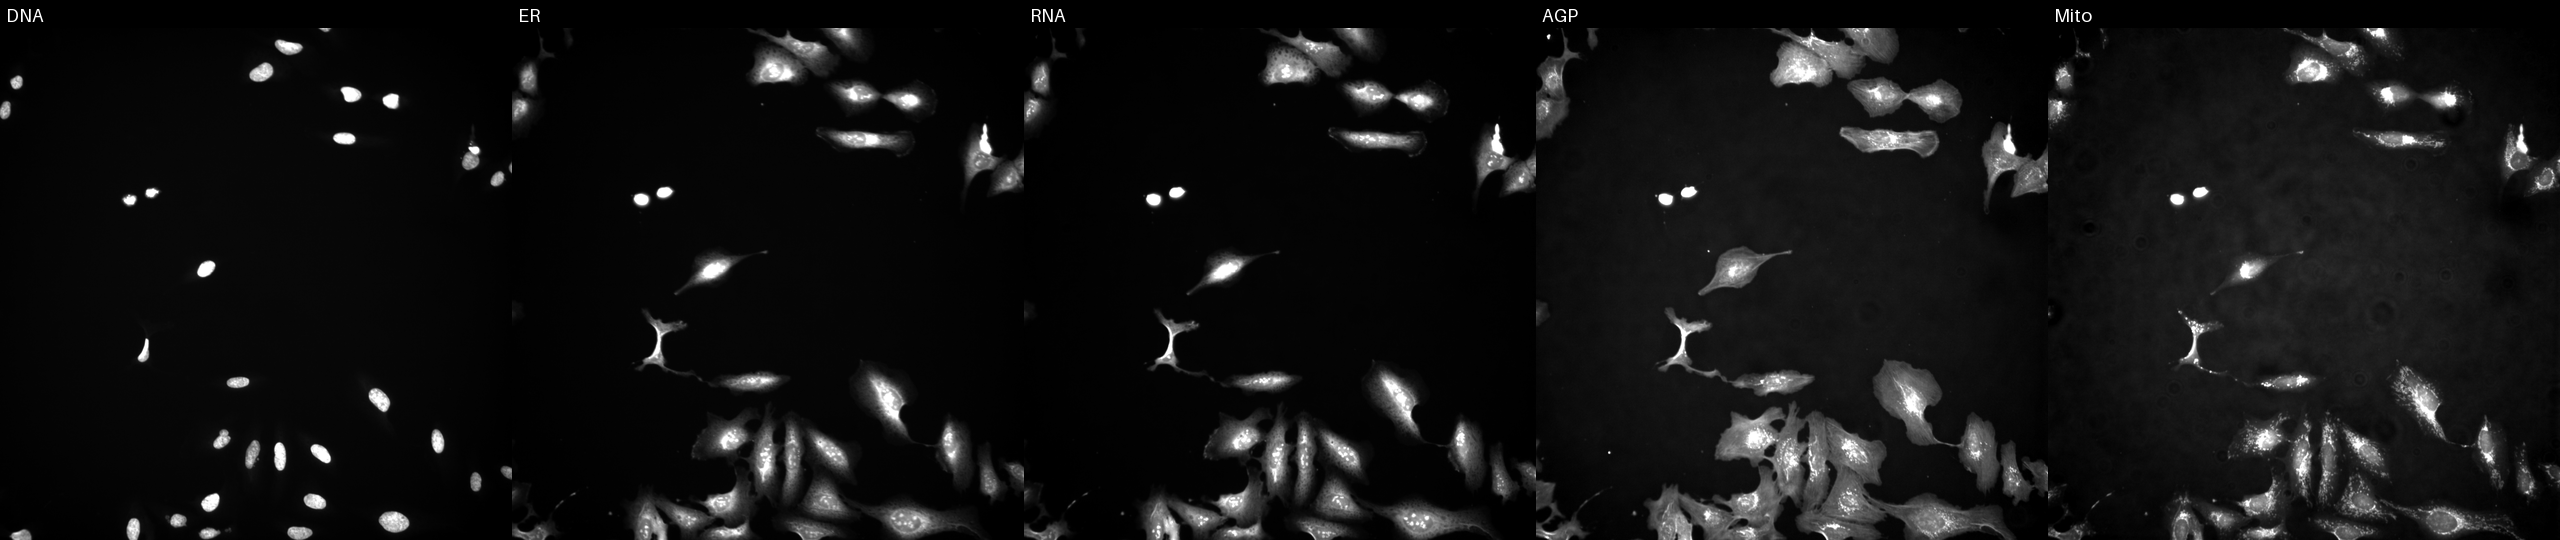
JUMP Cell Painting — ORF plate. U2OS cells with LOC732306 overexpressed (ORF). From left to right: DNA, ER, RNA, AGP, and Mito. Source 4, plate BR00123945, well E15.